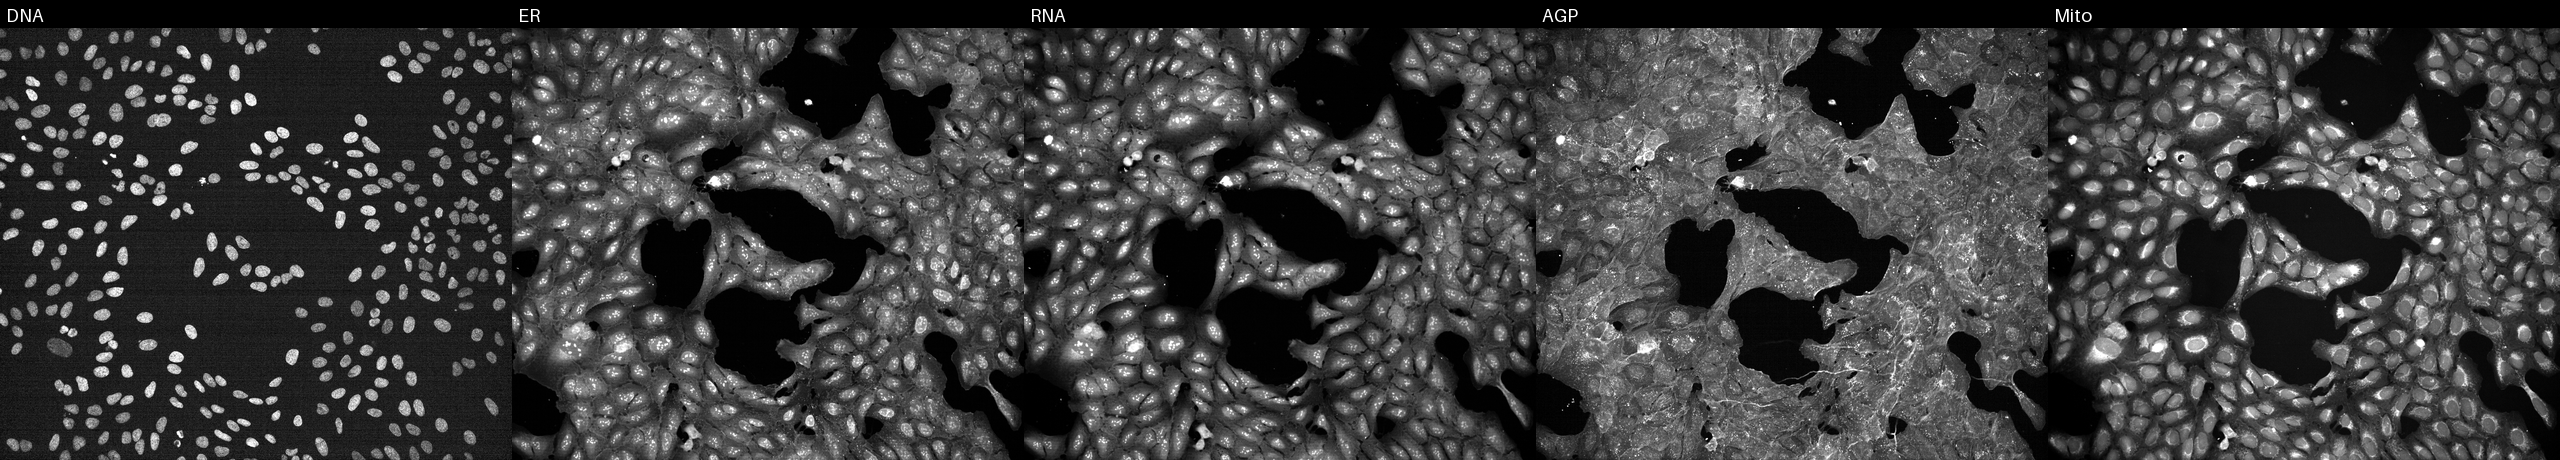
JUMP Cell Painting — TARGET2 plate. U2OS cells exposed to a small-molecule compound (InChIKey VUIRVWPJNKZOSS-UHFFFAOYSA-N) (JUMP id JCP2022_096342). The five panels, left to right, show DNA (nuclei); ER (endoplasmic reticulum); RNA (nucleoli and cytoplasmic RNA); AGP (actin cytoskeleton, Golgi, and plasma membrane); Mito (mitochondria).